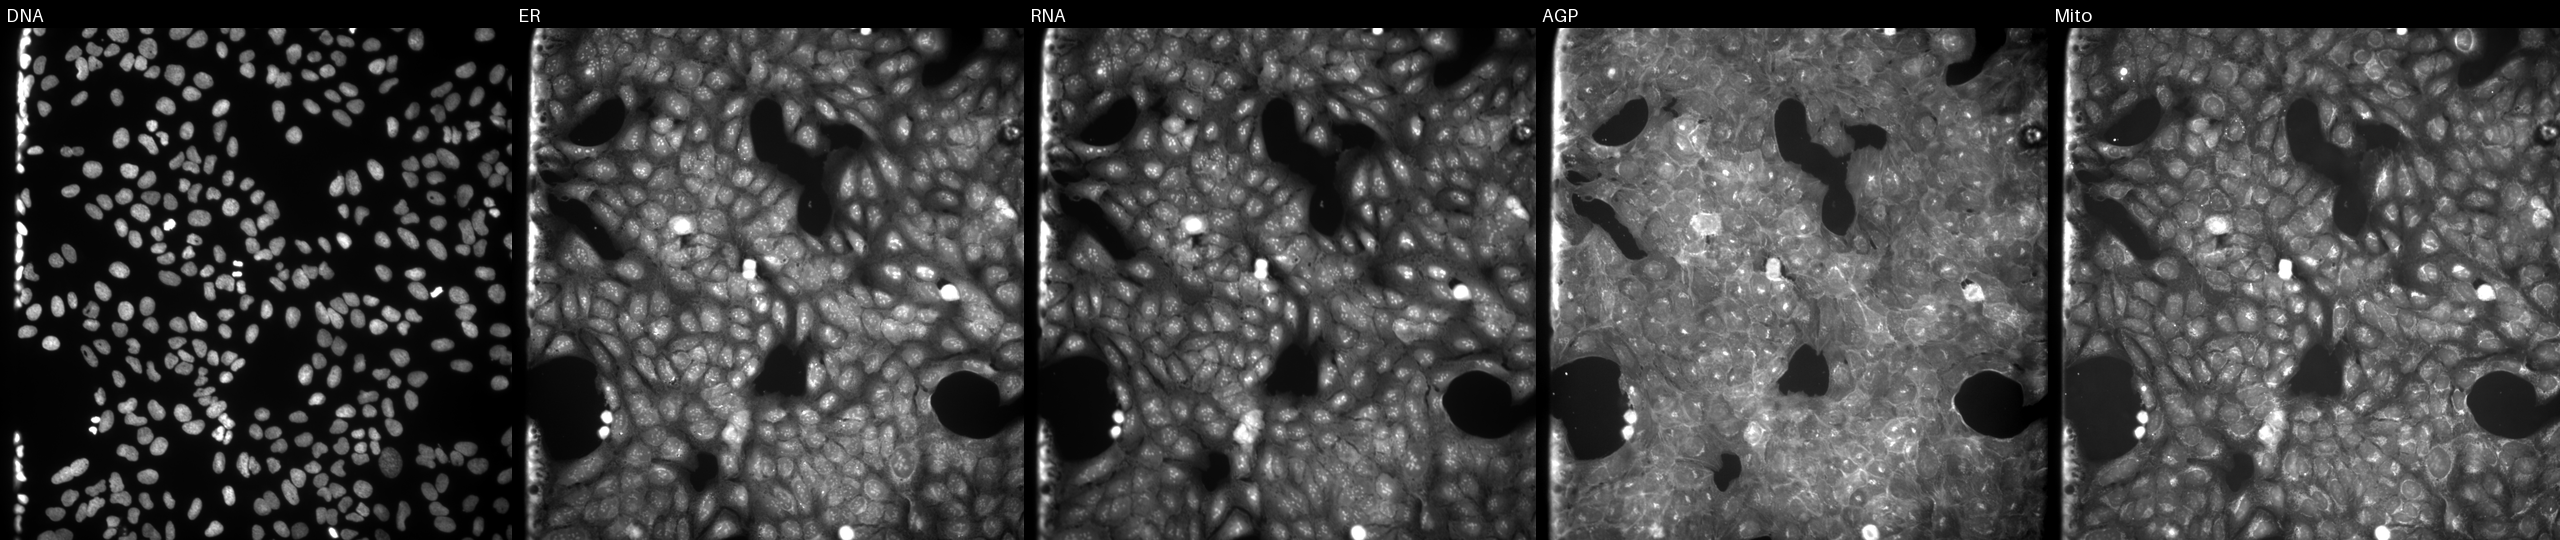
This image strip shows the five Cell Painting channels for a single field of U2OS cells exposed to a small-molecule compound (InChIKey LTLPHMSJMFUGED-UHFFFAOYSA-N). Channels (left→right): DNA, ER, RNA, AGP, and Mito.